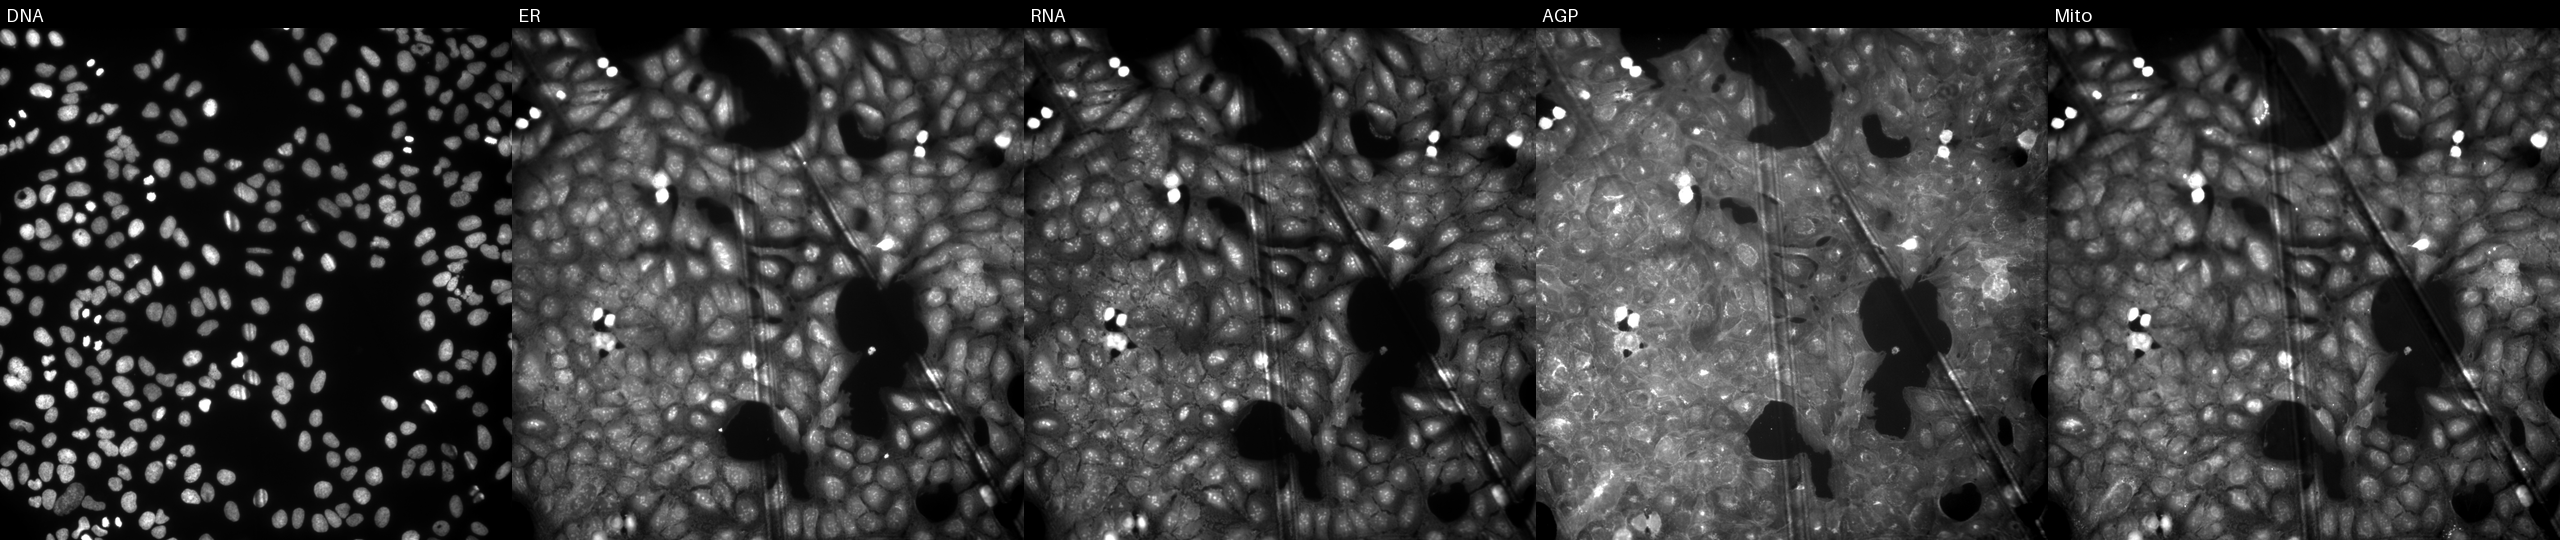
This image strip shows the five Cell Painting channels for a single field of U2OS cells perturbed with a small-molecule compound (InChIKey FSLCVBMZDHZDKO-UHFFFAOYSA-N). Panels show, left to right, DNA, ER, RNA, AGP, and Mito. Source 9, plate GR00003381, well V34.